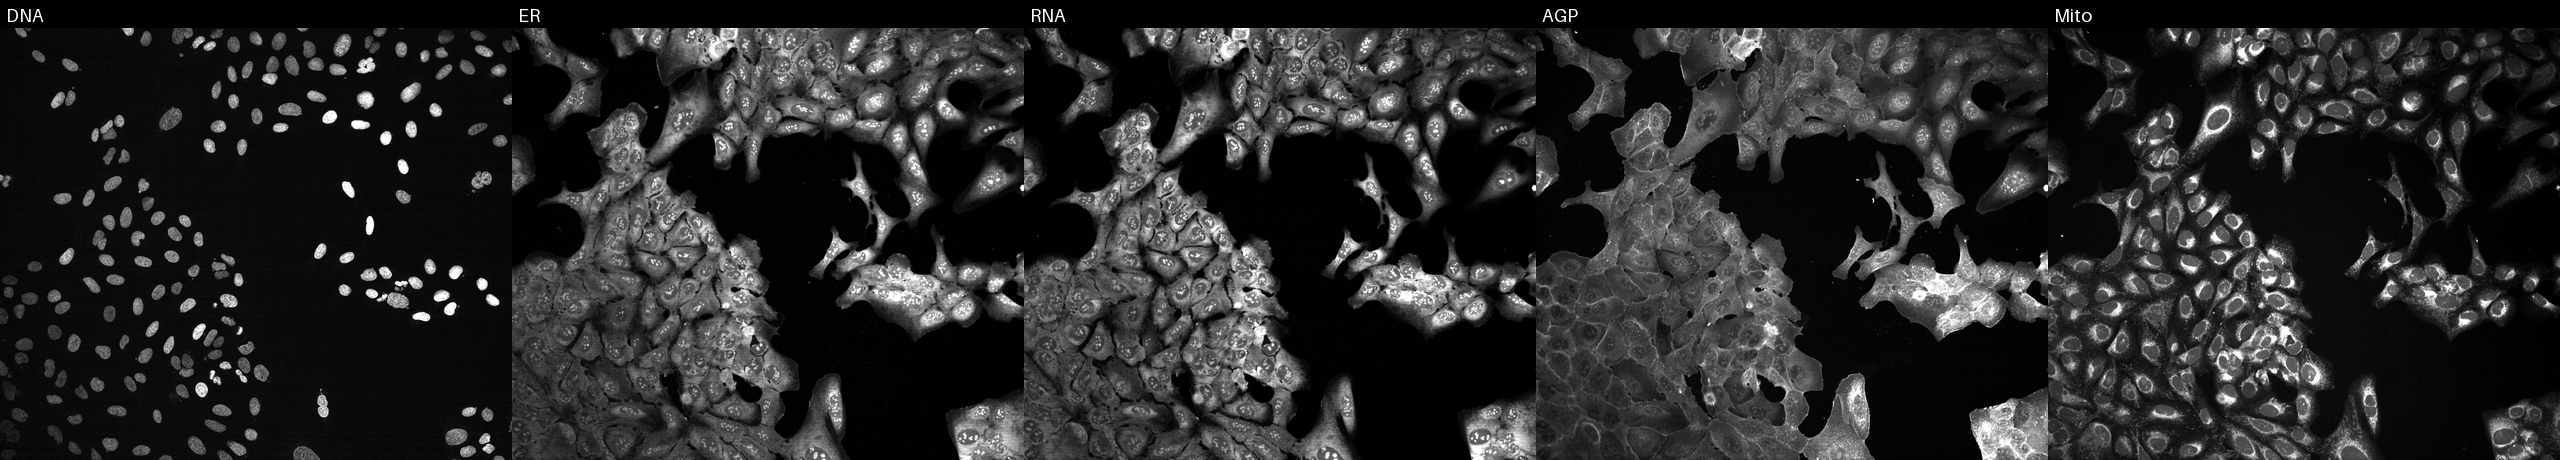
This image strip shows the five Cell Painting channels for a single field of U2OS cells CRISPR-edited to disrupt AGTPBP1 (JUMP id JCP2022_800321). The five panels, left to right, show Hoechst 33342, concanavalin A, SYTO 14, phalloidin and WGA, MitoTracker. Source 13, plate CP-CC9-R6-19, well A06.